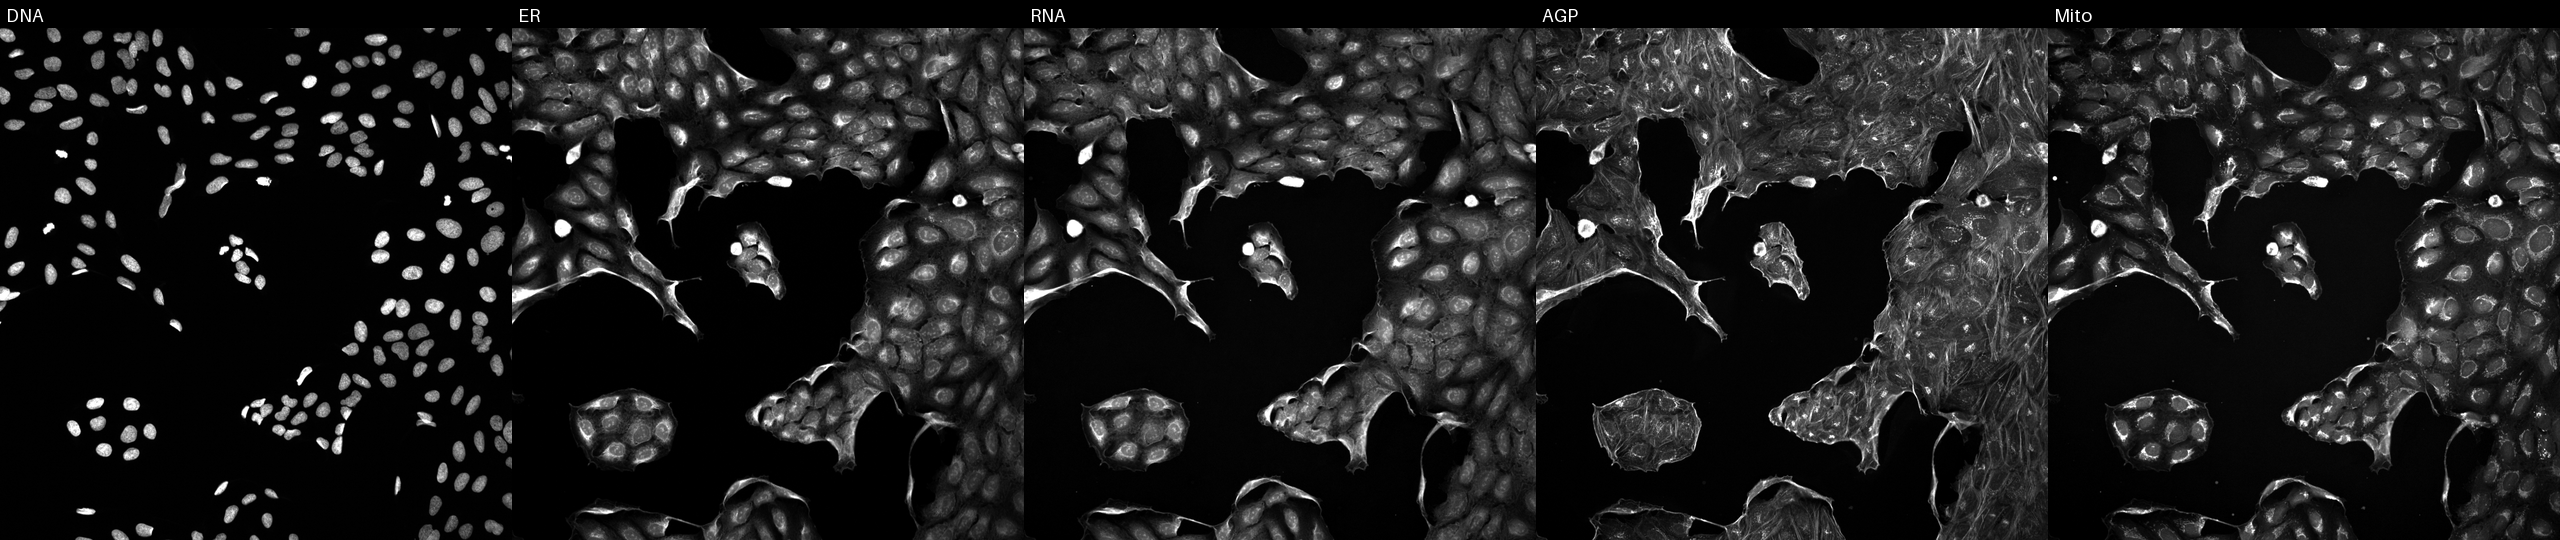
U2OS cells, Cell Painting assay, treated with DMSO vehicle only (negative control). From left to right: Hoechst 33342, concanavalin A, SYTO 14, phalloidin and WGA, MitoTracker. Each panel is percentile-stretched 16-bit fluorescence. Source 5, plate ACPJUM051, well I20.